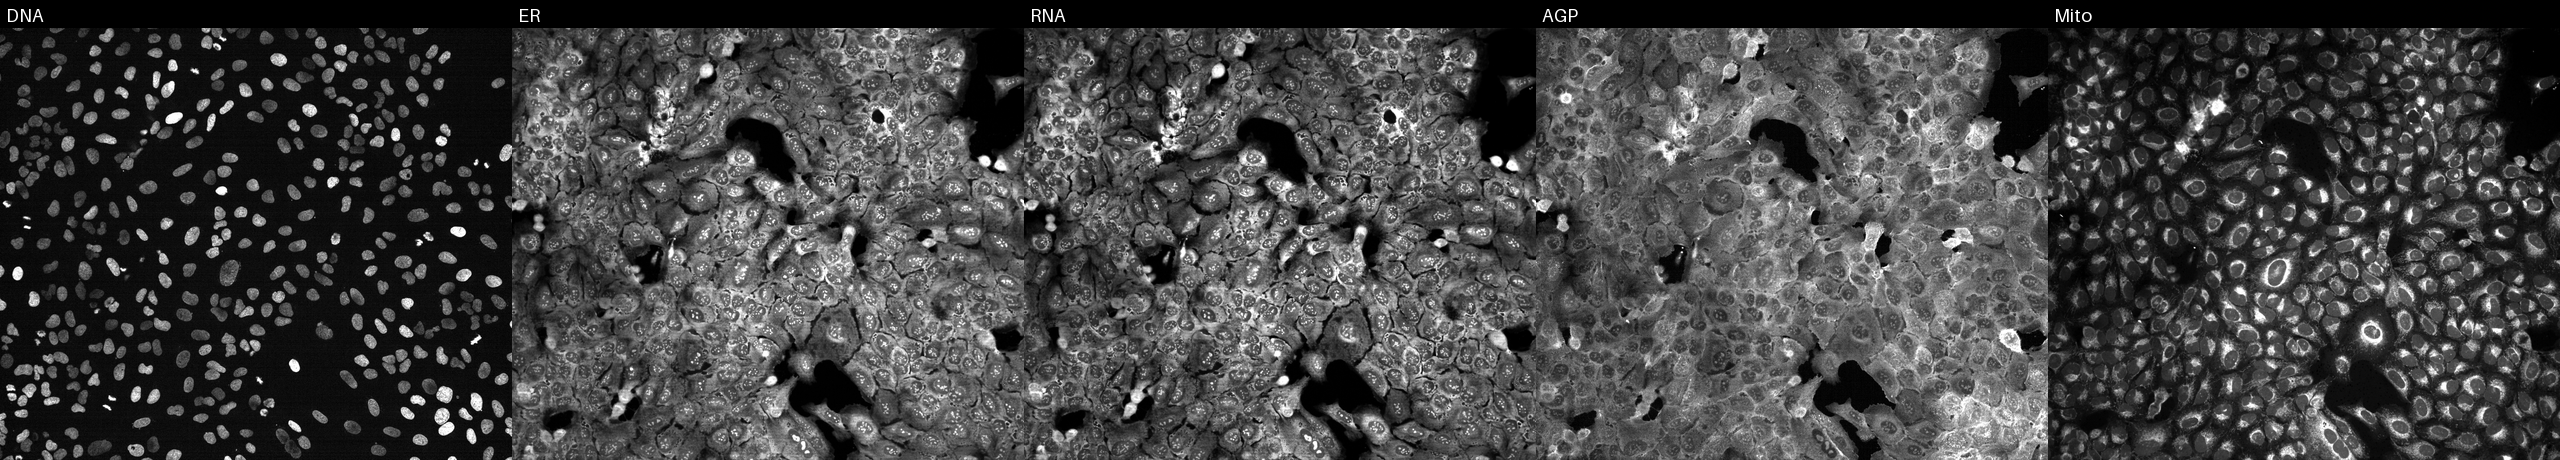
This image strip shows the five Cell Painting channels for a single field of U2OS cells following CRISPR knockout of HBZ (JUMP id JCP2022_803030). From left to right: DNA, ER, RNA, AGP, and Mito. Source 13, plate CP-CC9-R3-01, well B10.